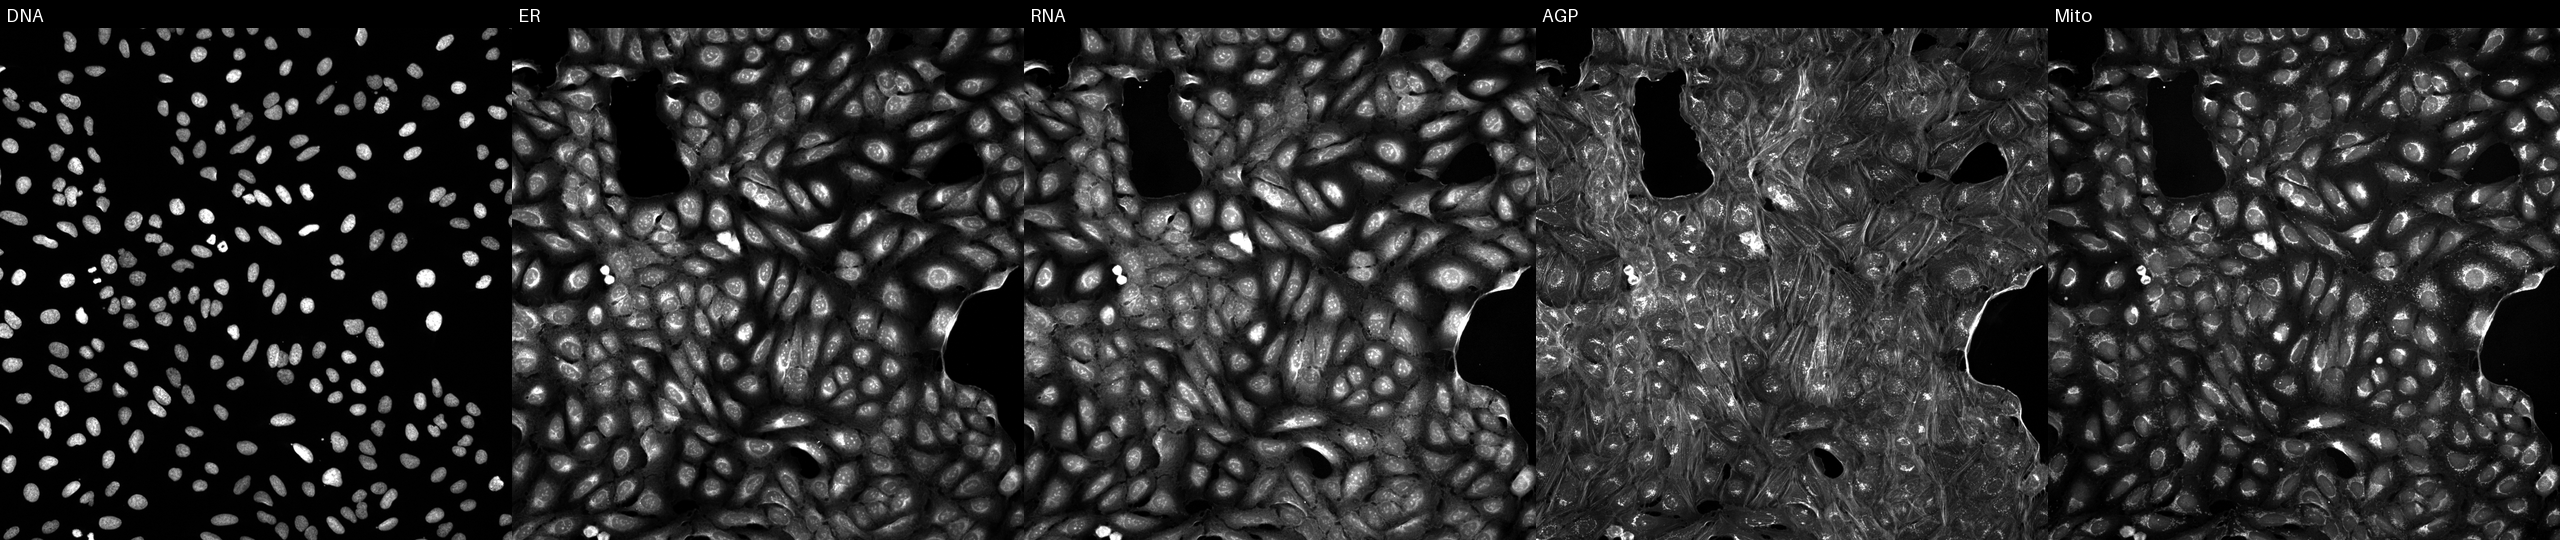
JUMP Cell Painting — TARGET2 plate. U2OS cells exposed to DMSO alone as a negative control. Panels show, left to right, DNA (nuclei); ER (endoplasmic reticulum); RNA (nucleoli and cytoplasmic RNA); AGP (actin cytoskeleton, Golgi, and plasma membrane); Mito (mitochondria).